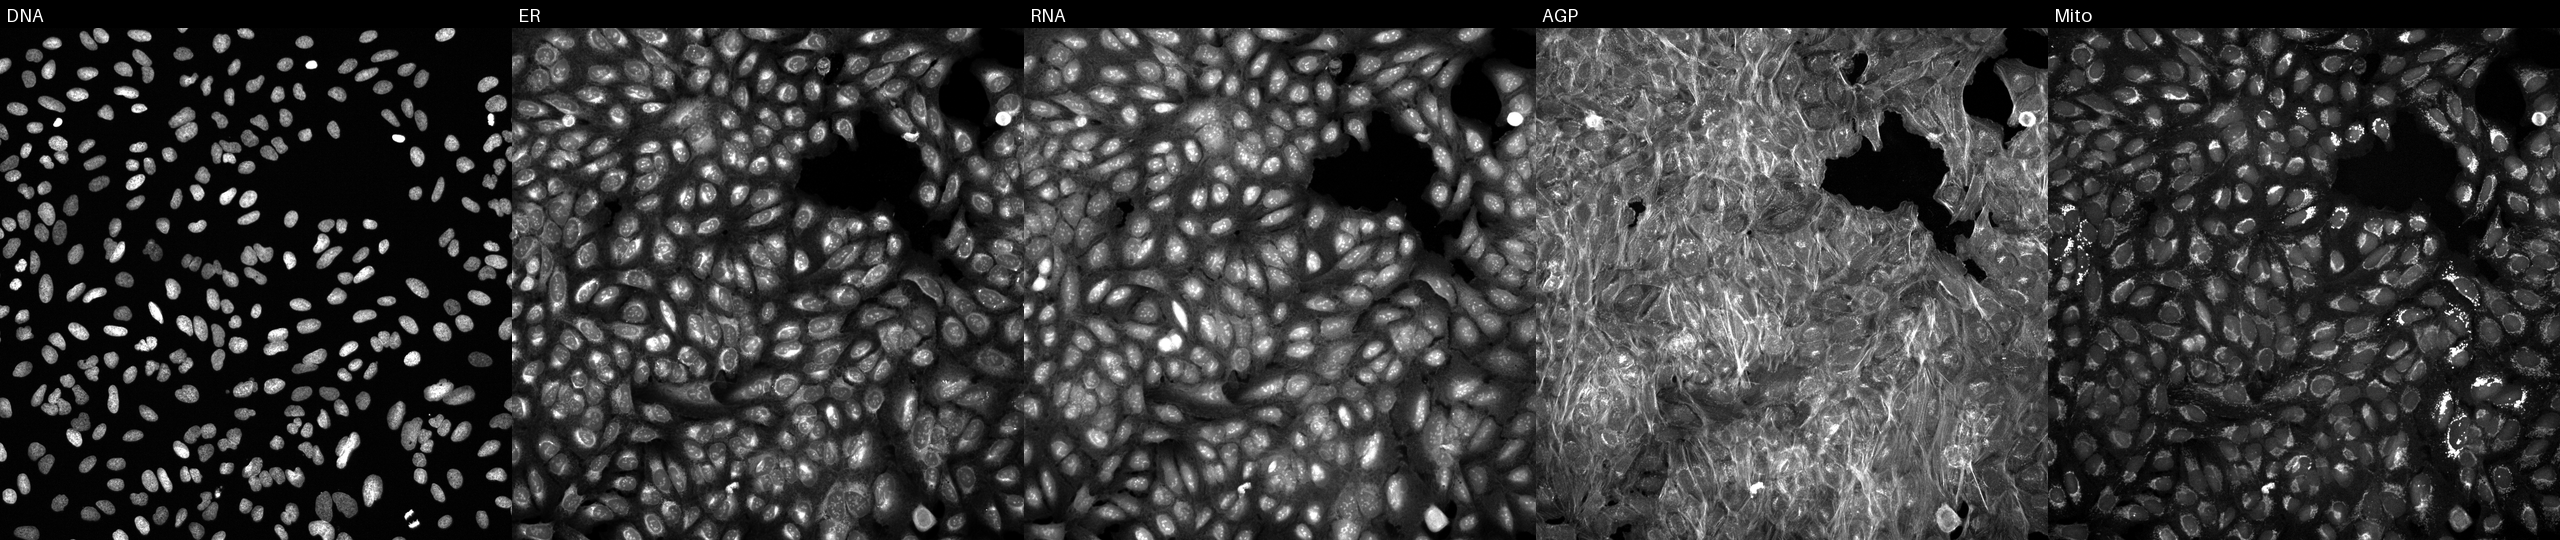
From left to right: DNA, ER, RNA, AGP, and Mito. U2OS osteosarcoma cells treated with a small-molecule compound (InChIKey XEYBRNLFEZDVAW-UHFFFAOYSA-N) (JUMP id JCP2022_103217). Cell Painting assay, JUMP-CP dataset.